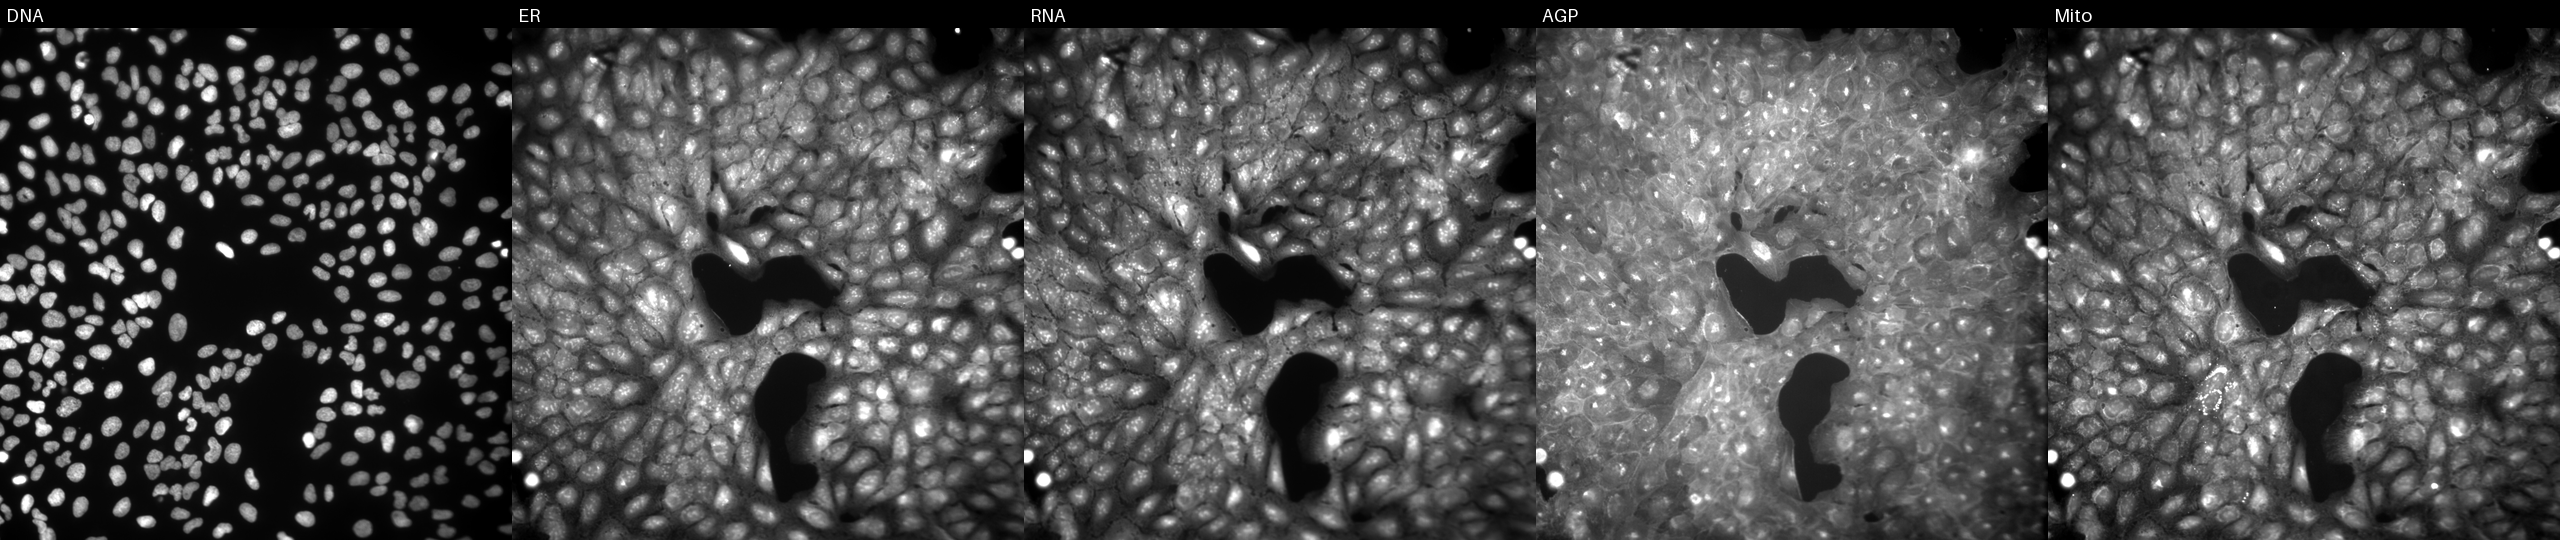
Channels (left→right): DNA, ER, RNA, AGP, and Mito. U2OS osteosarcoma cells perturbed with a small-molecule compound (InChIKey VFAOVSQKTHVMNY-UHFFFAOYSA-N). Cell Painting assay, JUMP-CP dataset.